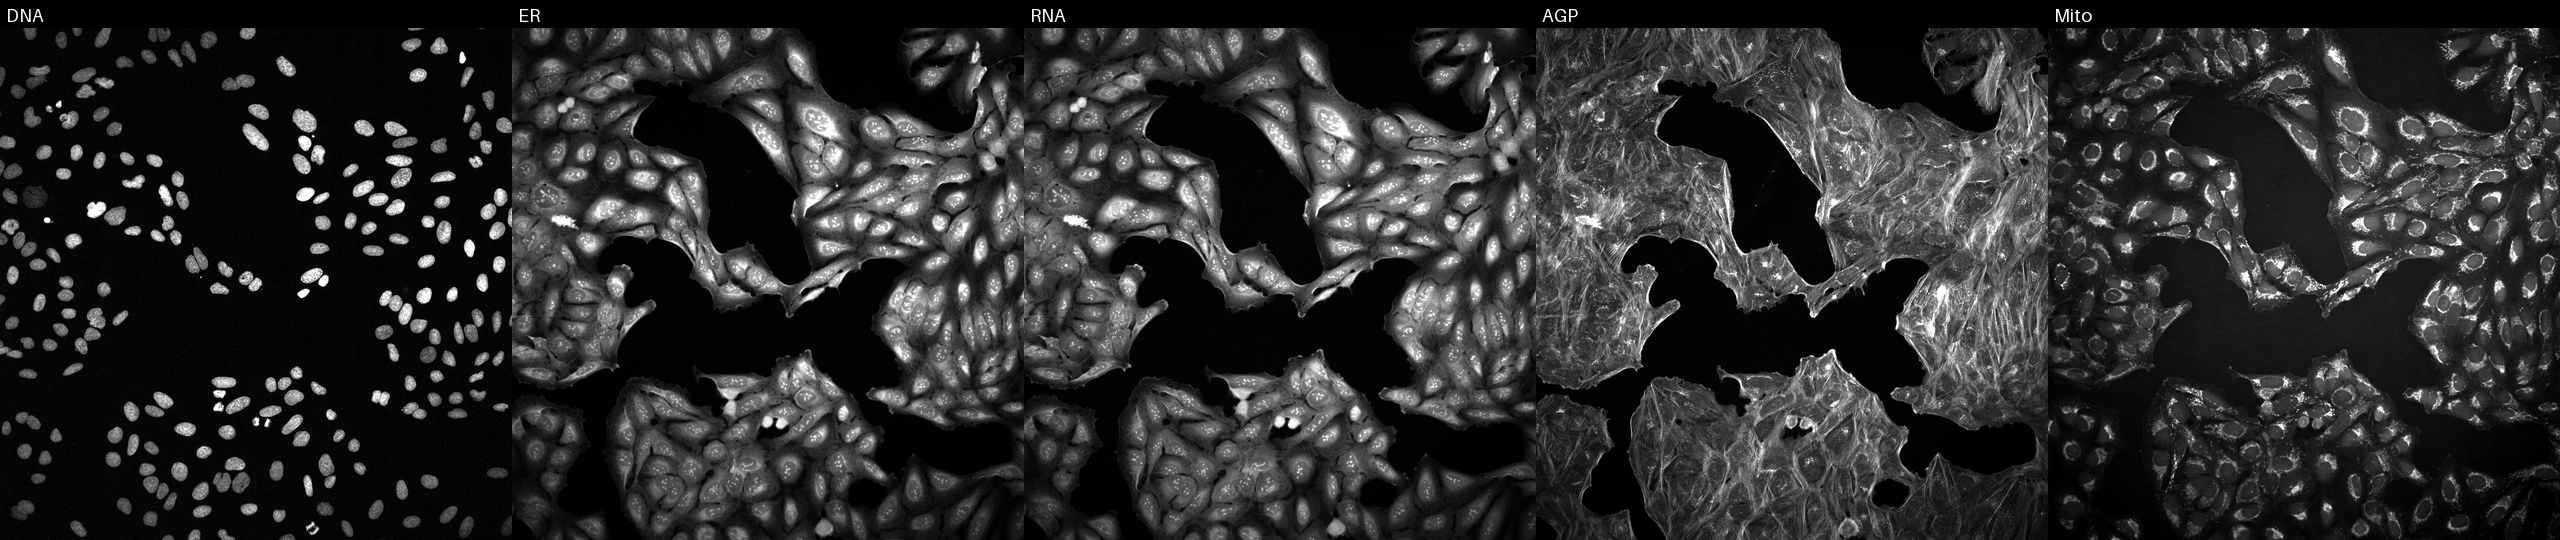
High-content fluorescence microscopy (Cell Painting). Cell line: U2OS. Perturbation: perturbed with a small-molecule compound (InChIKey DSLRVRBSNLHVBH-UHFFFAOYSA-N) (JUMP id JCP2022_017914). Channels (left→right): DNA (nuclei); ER (endoplasmic reticulum); RNA (nucleoli and cytoplasmic RNA); AGP (actin cytoskeleton, Golgi, and plasma membrane); Mito (mitochondria).